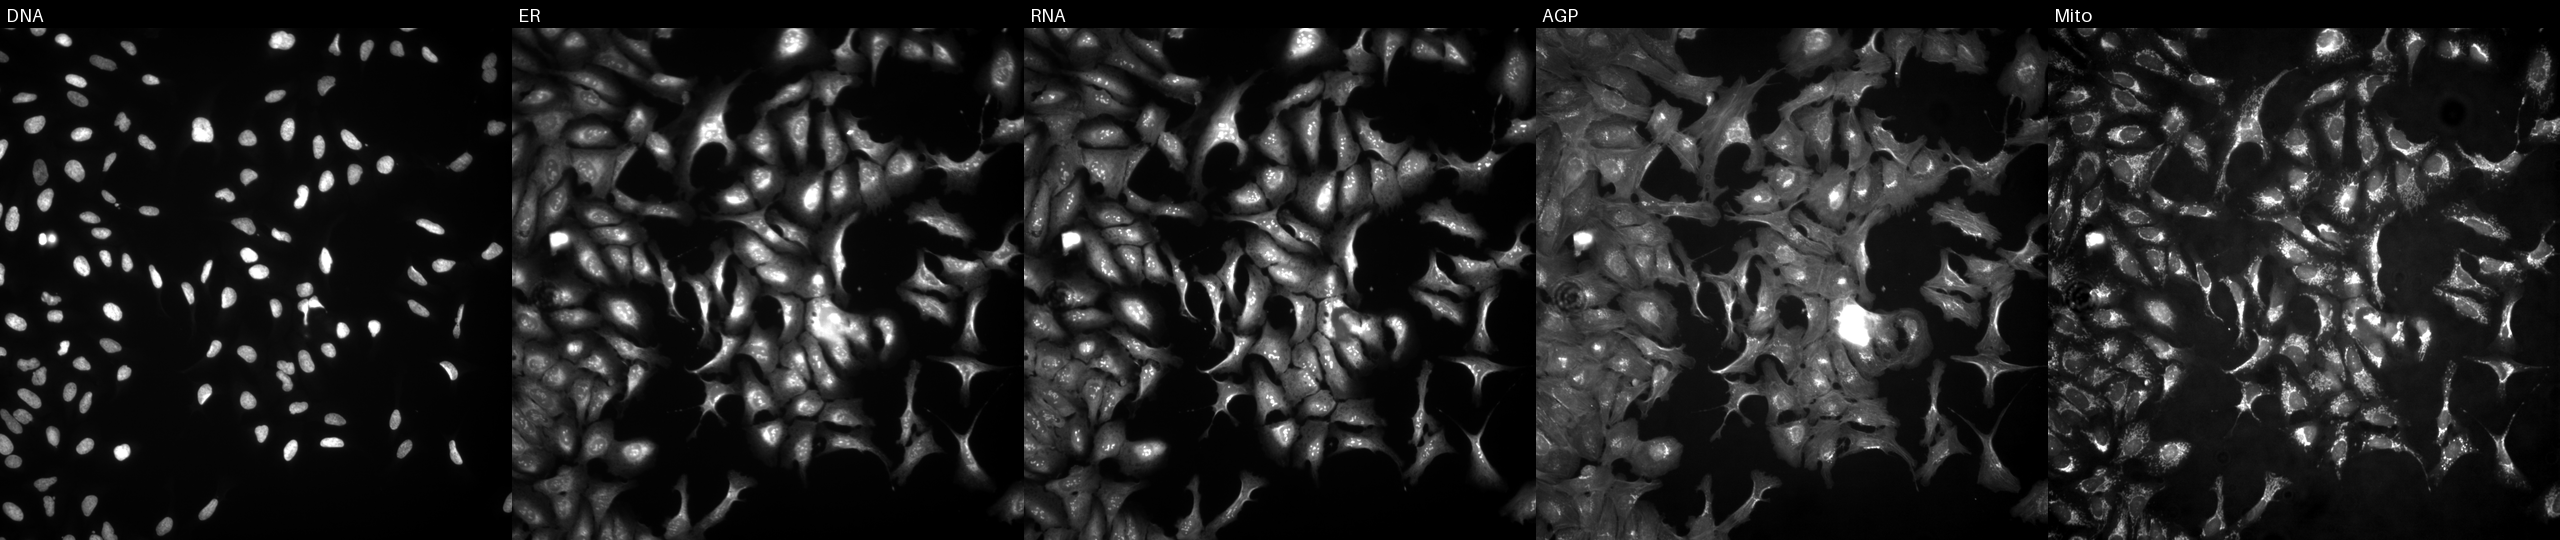
High-content fluorescence microscopy (Cell Painting). Cell line: U2OS. Perturbation: overexpressing S100A11 via ORF transduction. From left to right: DNA, ER, RNA, AGP, and Mito.